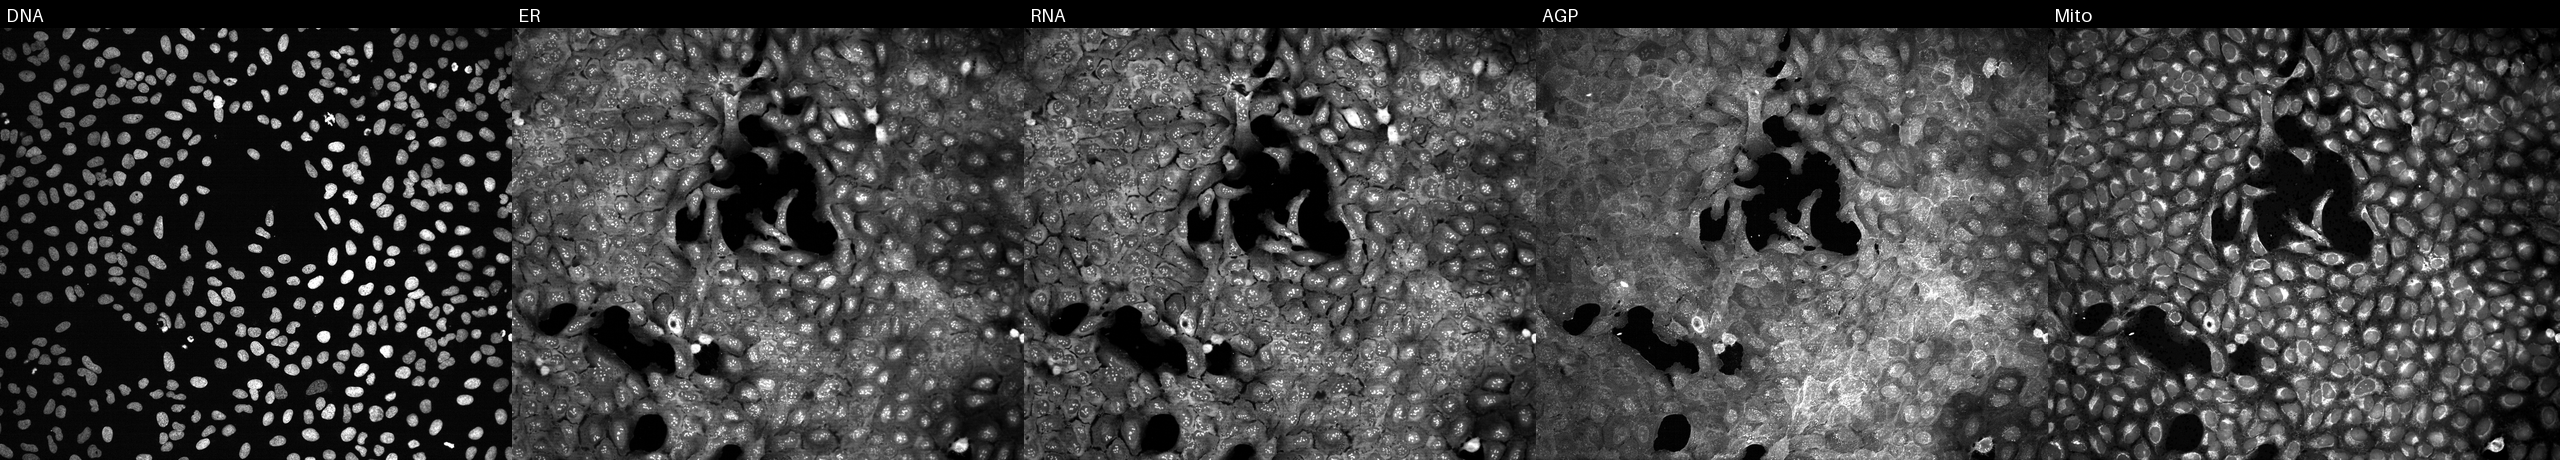
Channels (left→right): DNA, ER, RNA, AGP, and Mito. U2OS osteosarcoma cells treated with DMSO vehicle only (negative control) (JUMP id JCP2022_033924). Cell Painting assay, JUMP-CP dataset.